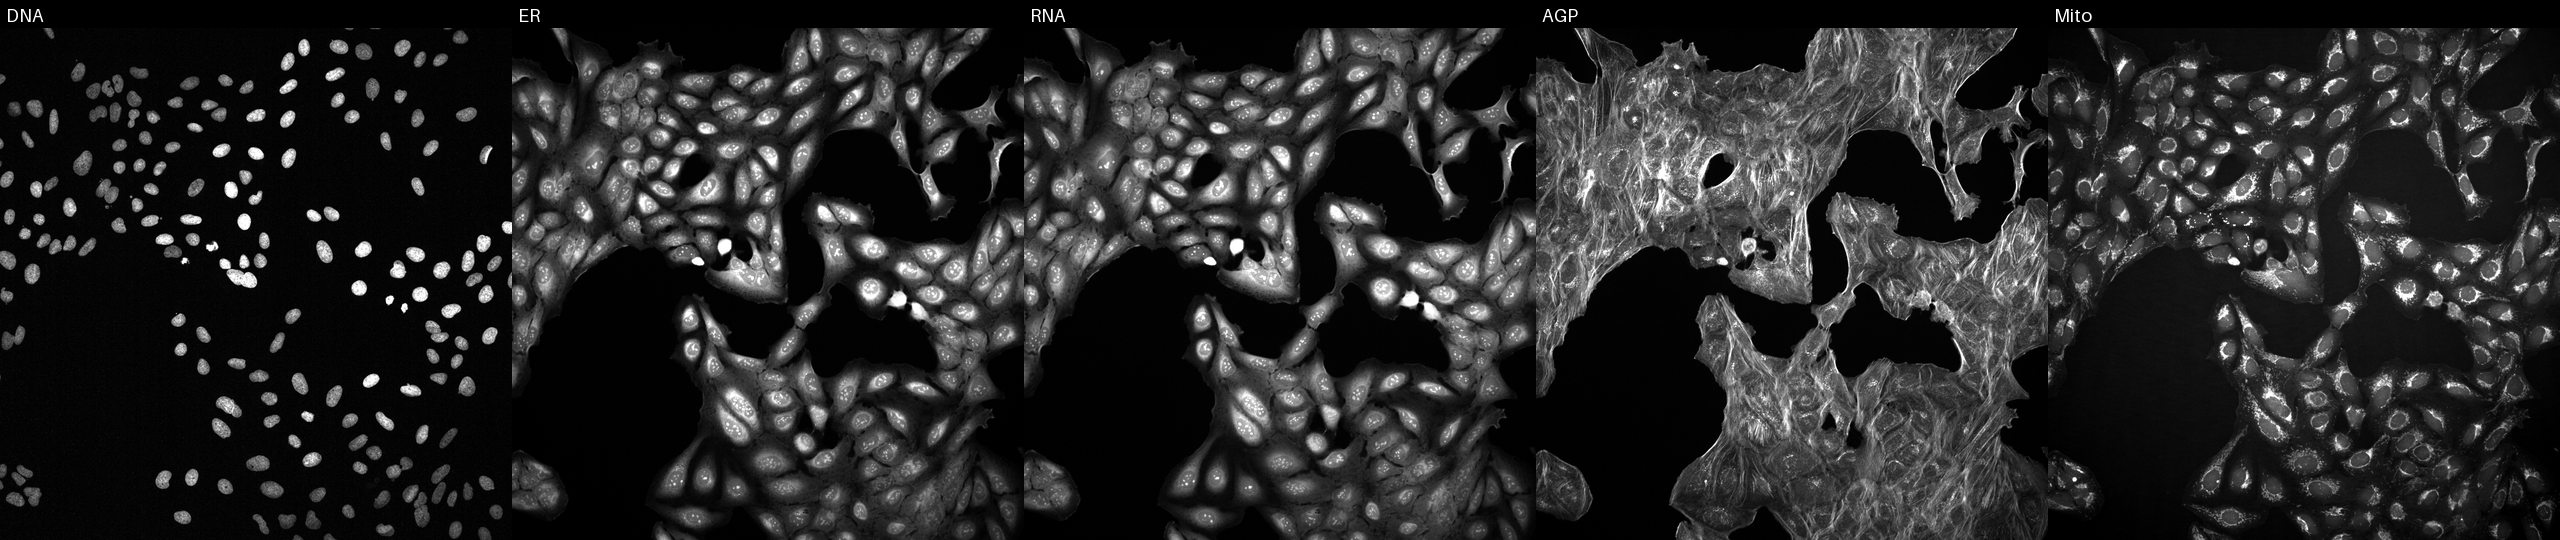
High-content fluorescence microscopy (Cell Painting). Cell line: U2OS. Perturbation: with an unidentified perturbation (not annotated in JUMP metadata). The five panels, left to right, show Hoechst 33342, concanavalin A, SYTO 14, phalloidin and WGA, MitoTracker.